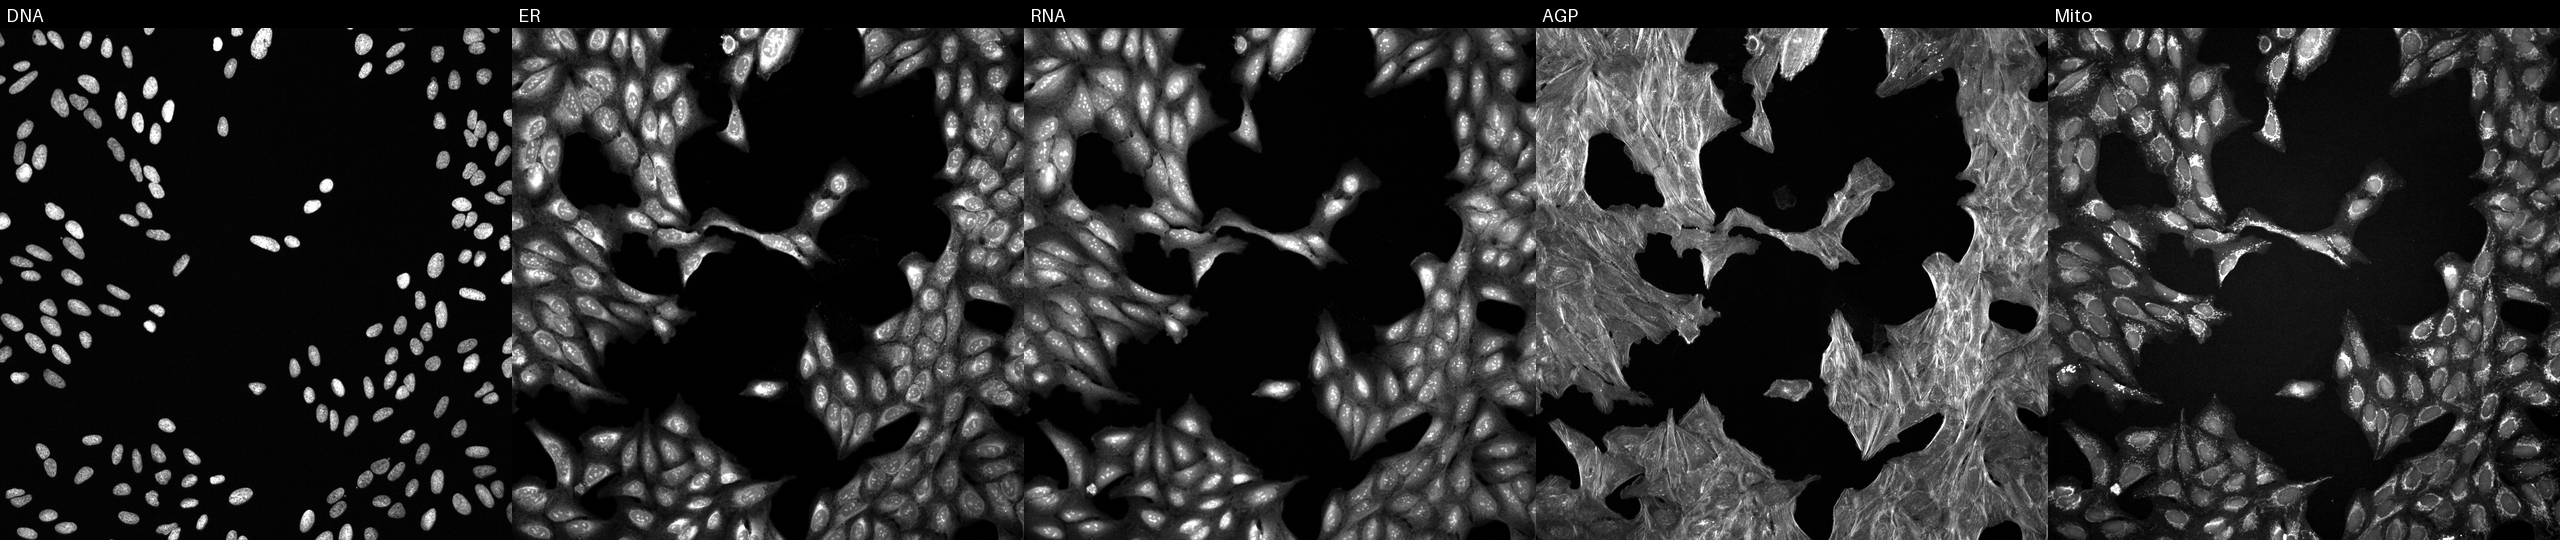
This image strip shows the five Cell Painting channels for a single field of U2OS cells treated with a small-molecule compound [SMILES: Nc1cc(F)ccc1NC(=O)C=Cc1cnn(CC=Cc2ccccc2)c1] (JUMP id JCP2022_007175). Panels show, left to right, DNA, ER, RNA, AGP, and Mito.